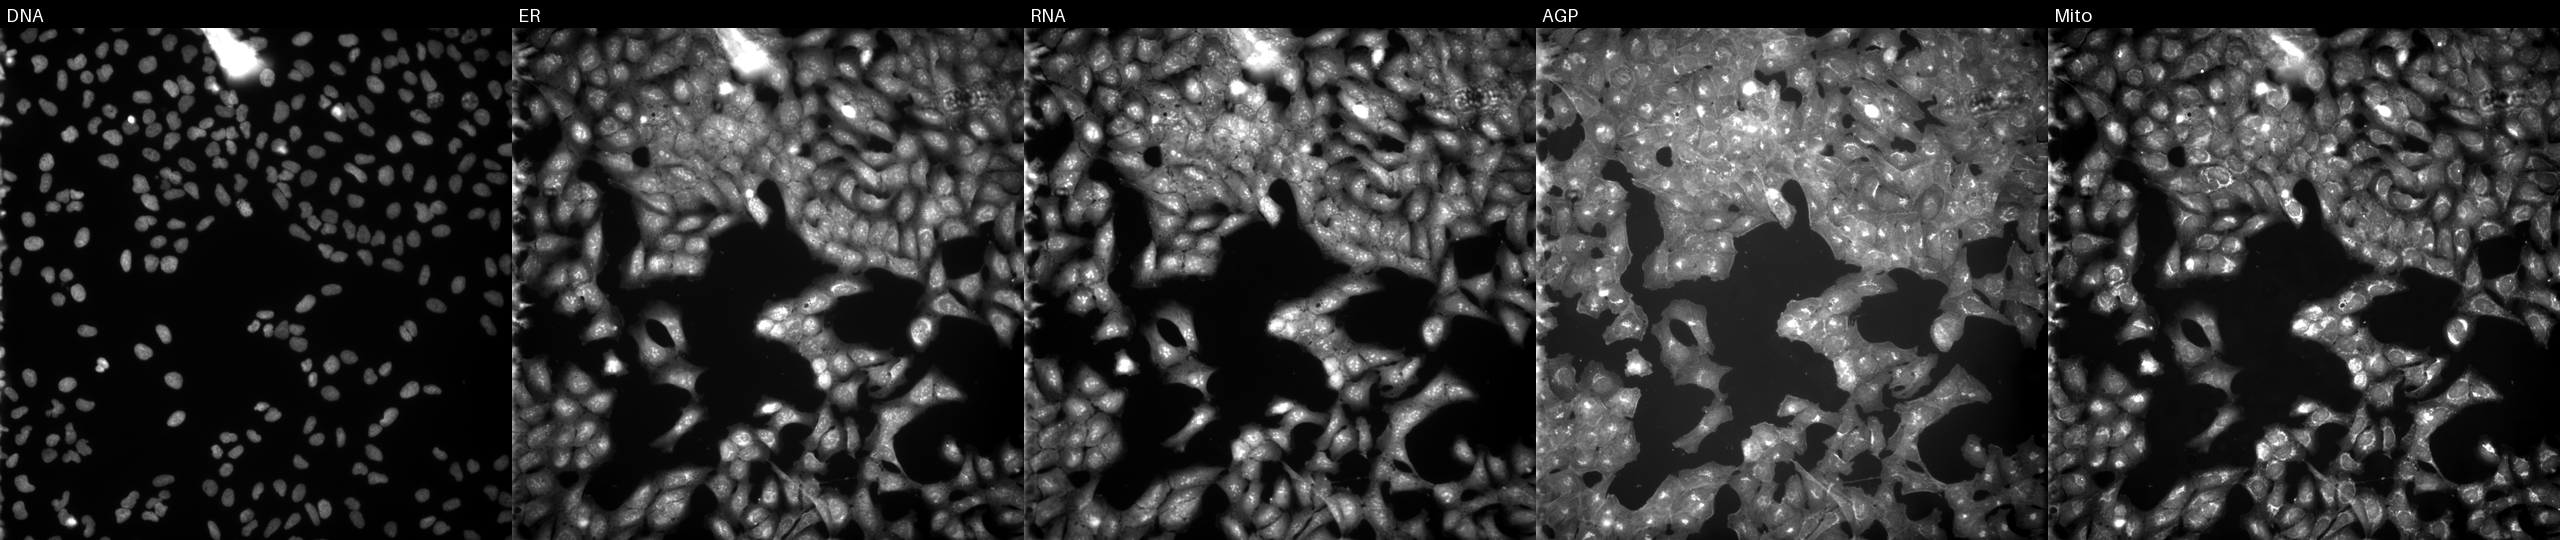
U2OS cells, Cell Painting assay, exposed to the positive-control compound NVS-PAK1-1. From left to right: Hoechst 33342, concanavalin A, SYTO 14, phalloidin and WGA, MitoTracker. Each panel is percentile-stretched 16-bit fluorescence.